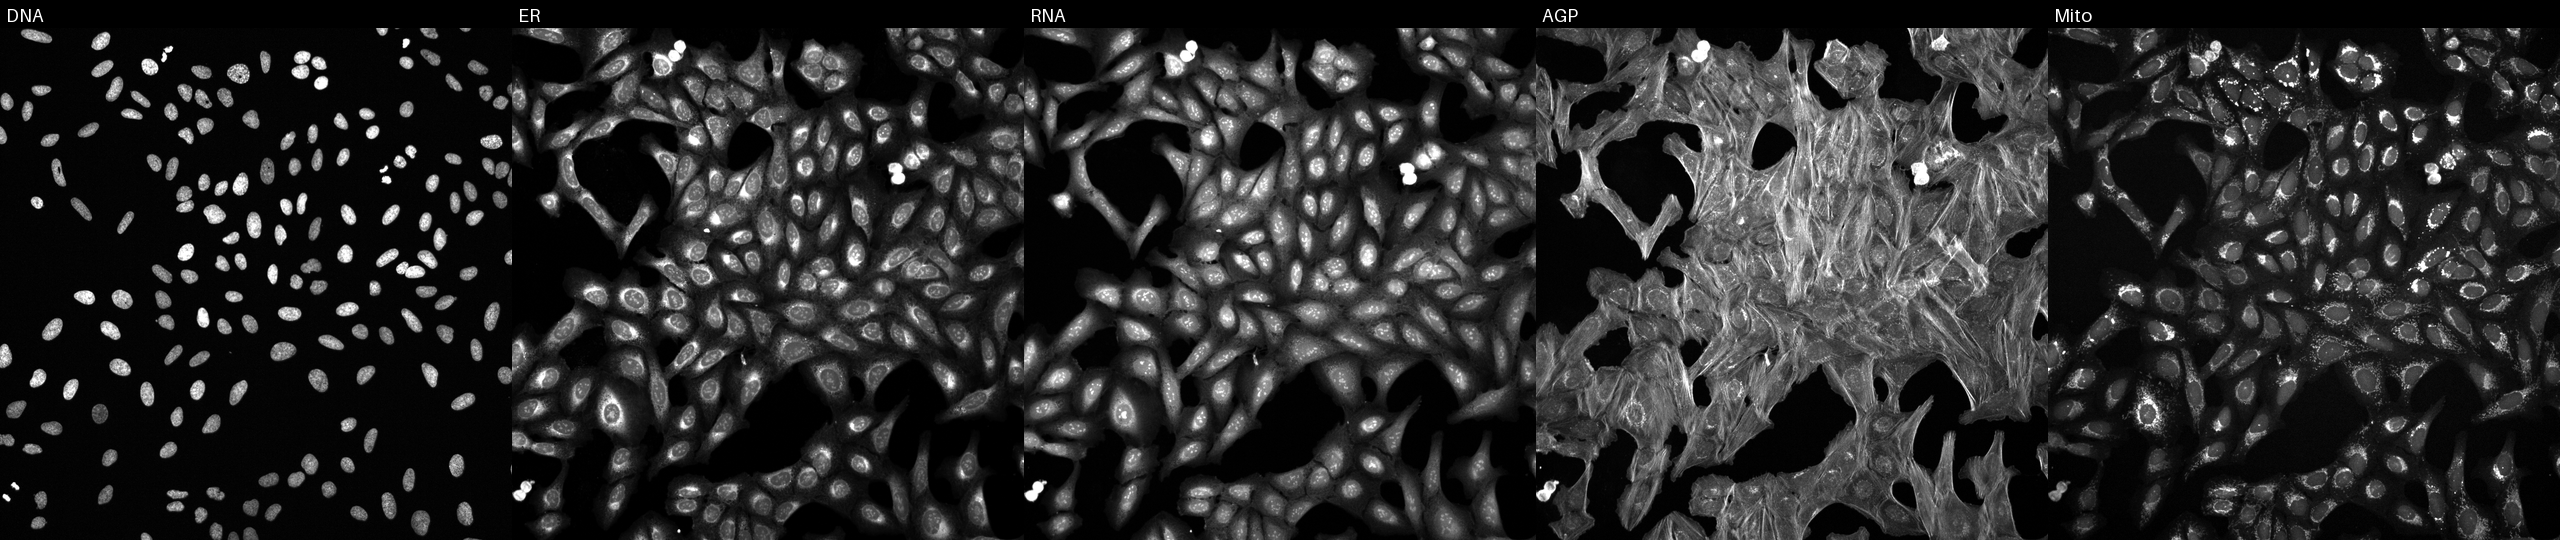
From left to right: DNA (nuclei); ER (endoplasmic reticulum); RNA (nucleoli and cytoplasmic RNA); AGP (actin cytoskeleton, Golgi, and plasma membrane); Mito (mitochondria). U2OS osteosarcoma cells perturbed with a small-molecule compound (InChIKey XWDCQXDSFXEAFI-UHFFFAOYSA-N). Cell Painting assay, JUMP-CP dataset. Source 6, plate 110000293083, well I17.